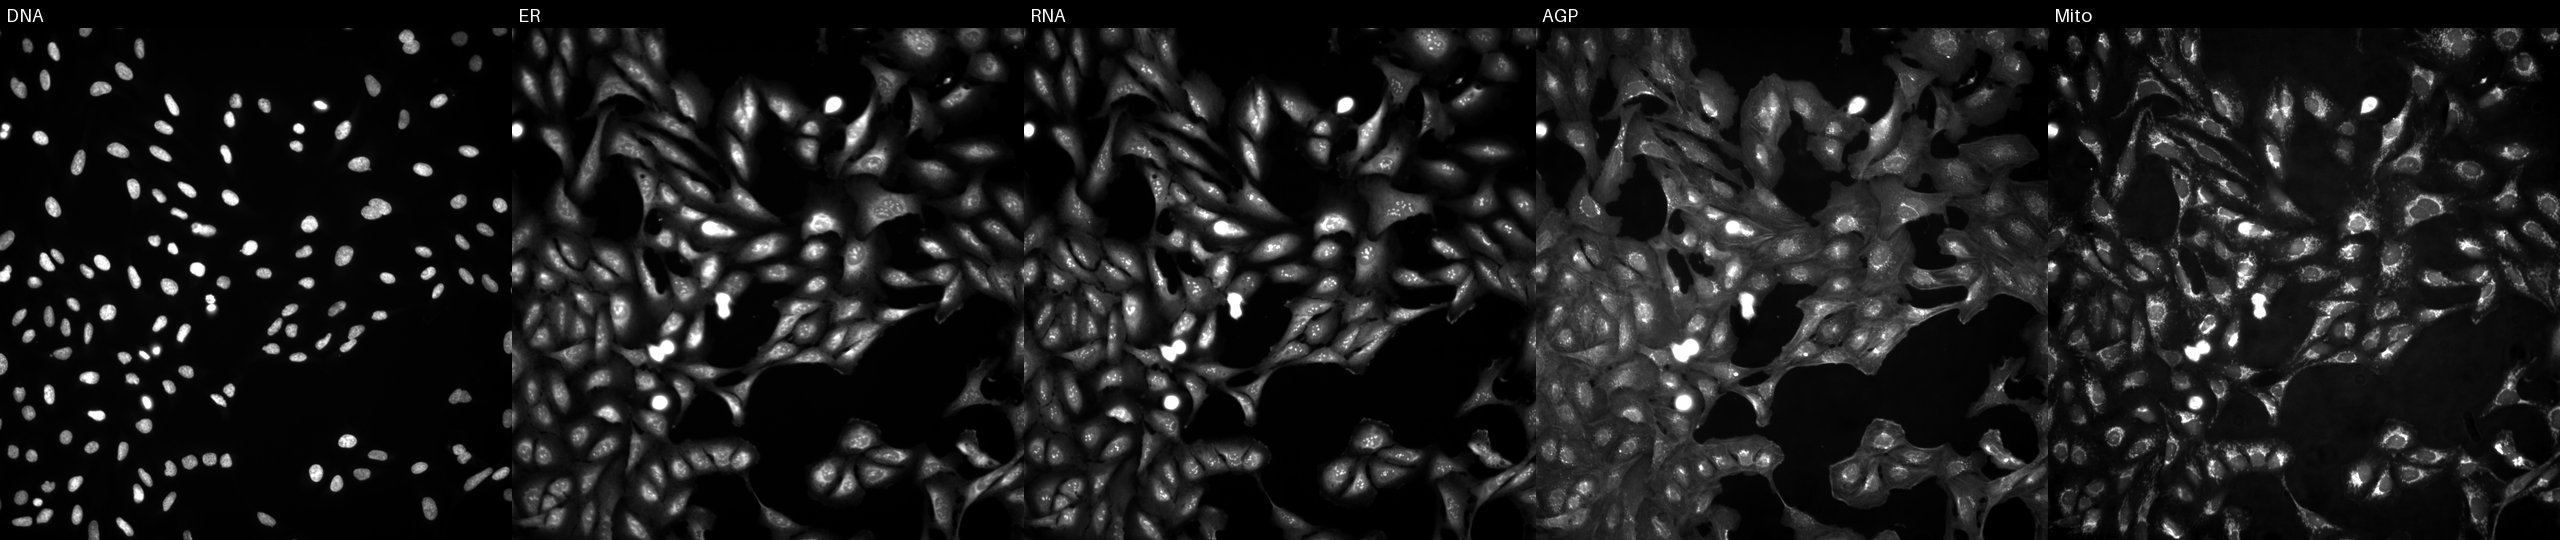
U2OS cells, Cell Painting assay, in an empty control well (no perturbation) (JUMP id JCP2022_999999). Channels (left→right): DNA (nuclei); ER (endoplasmic reticulum); RNA (nucleoli and cytoplasmic RNA); AGP (actin cytoskeleton, Golgi, and plasma membrane); Mito (mitochondria). Each panel is percentile-stretched 16-bit fluorescence. Source 4, plate BR00124793, well L05.